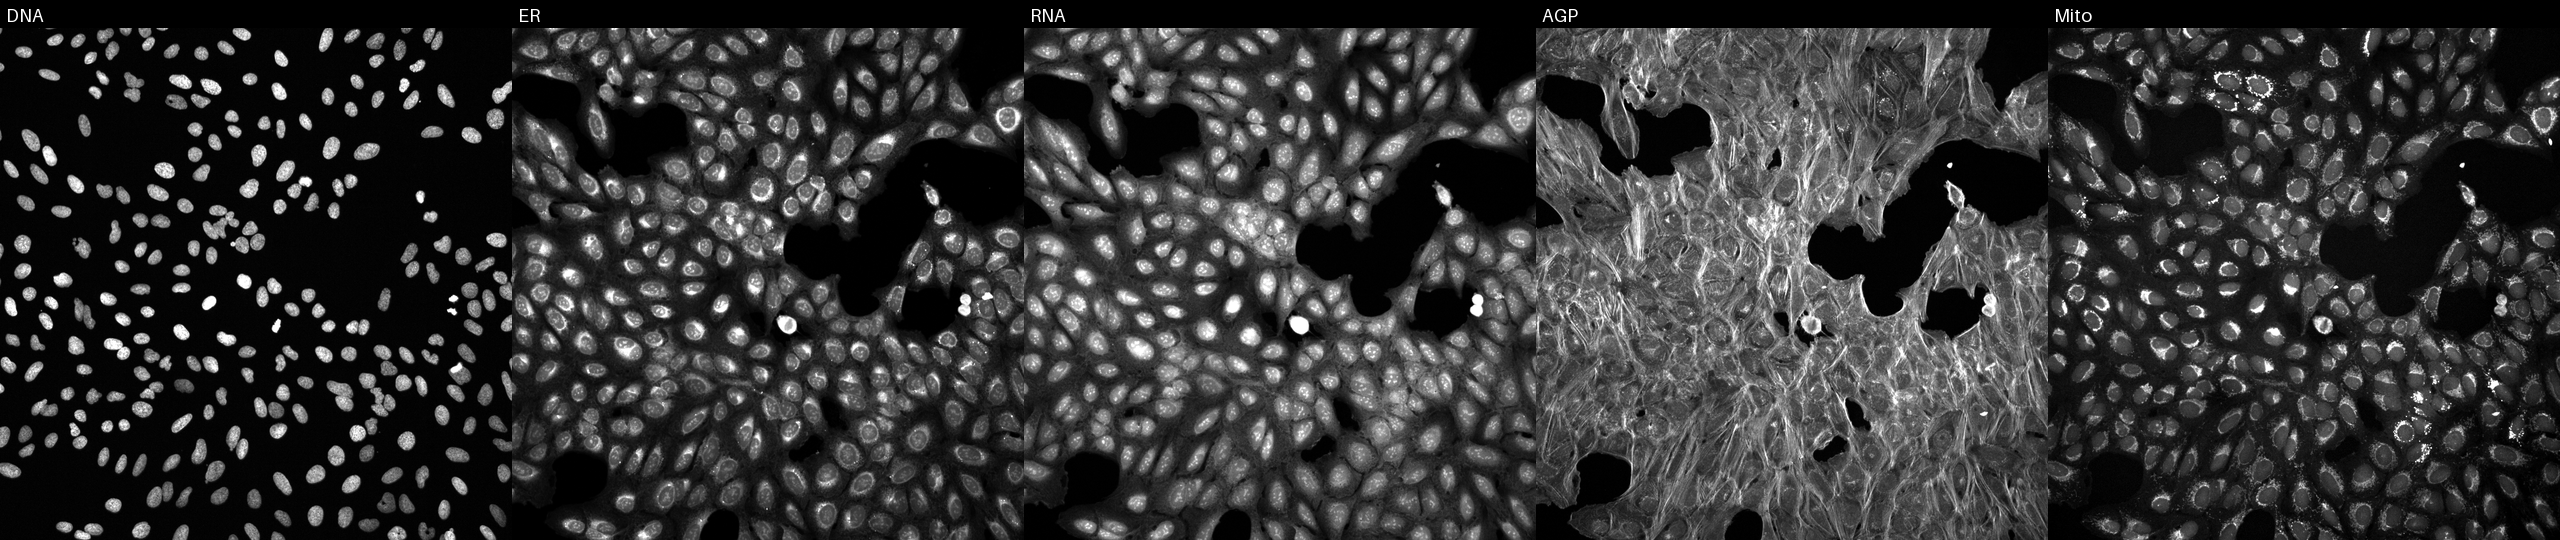
This image strip shows the five Cell Painting channels for a single field of U2OS cells perturbed with a small-molecule compound. From left to right: Hoechst 33342, concanavalin A, SYTO 14, phalloidin and WGA, MitoTracker.